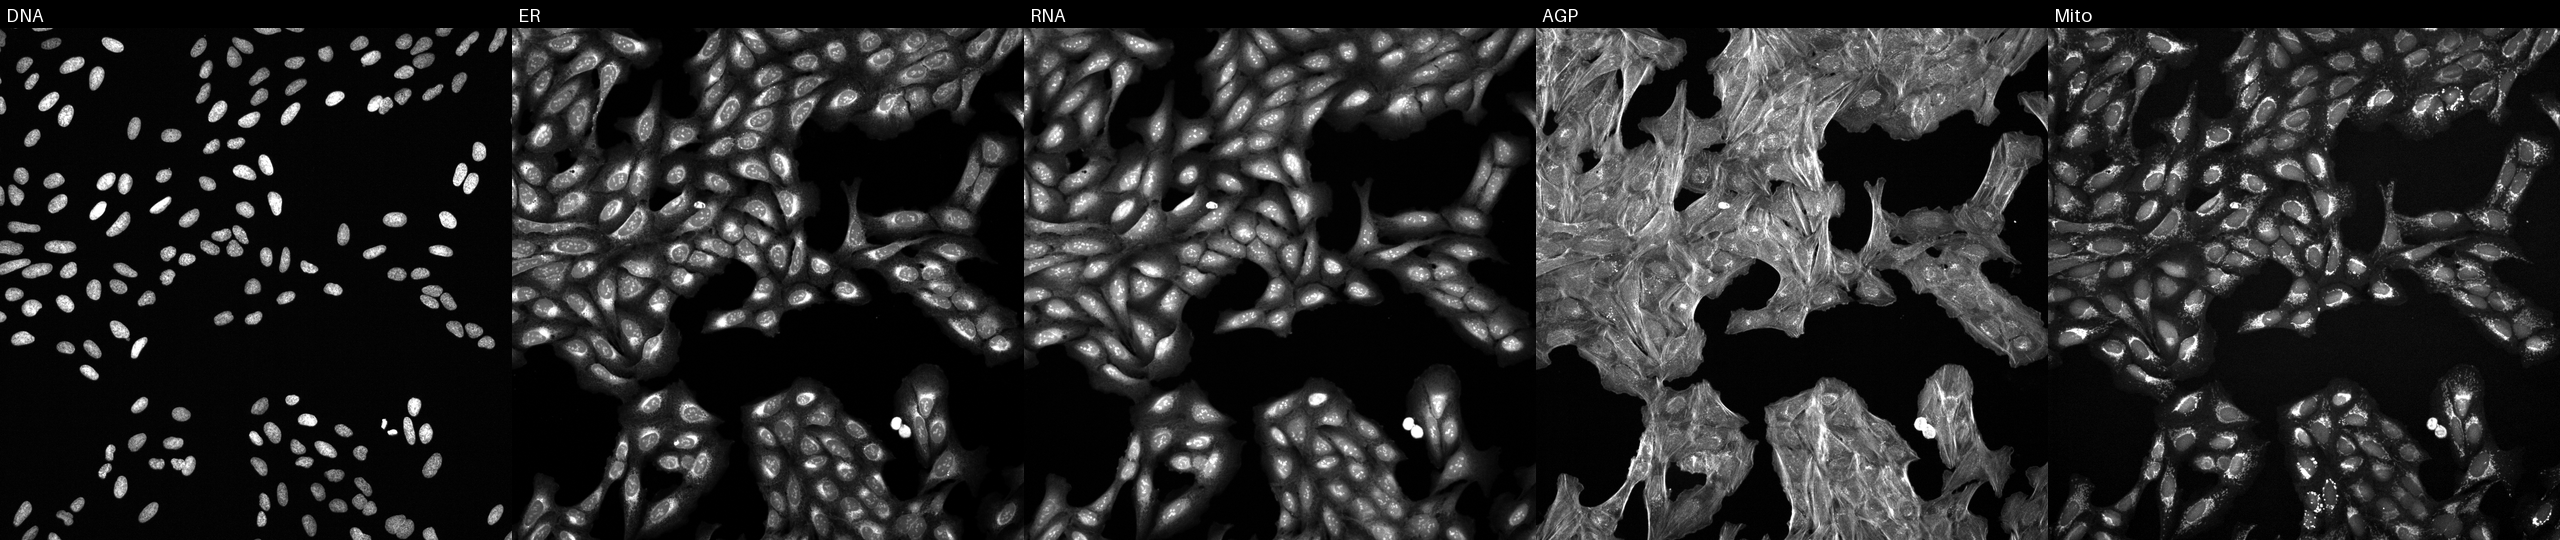
U2OS cells, Cell Painting assay, perturbed with a small-molecule compound (InChIKey NOIIUHRQUVNIDD-UHFFFAOYSA-N) (JUMP id JCP2022_060311). The five panels, left to right, show DNA (nuclei); ER (endoplasmic reticulum); RNA (nucleoli and cytoplasmic RNA); AGP (actin cytoskeleton, Golgi, and plasma membrane); Mito (mitochondria). Each panel is percentile-stretched 16-bit fluorescence.